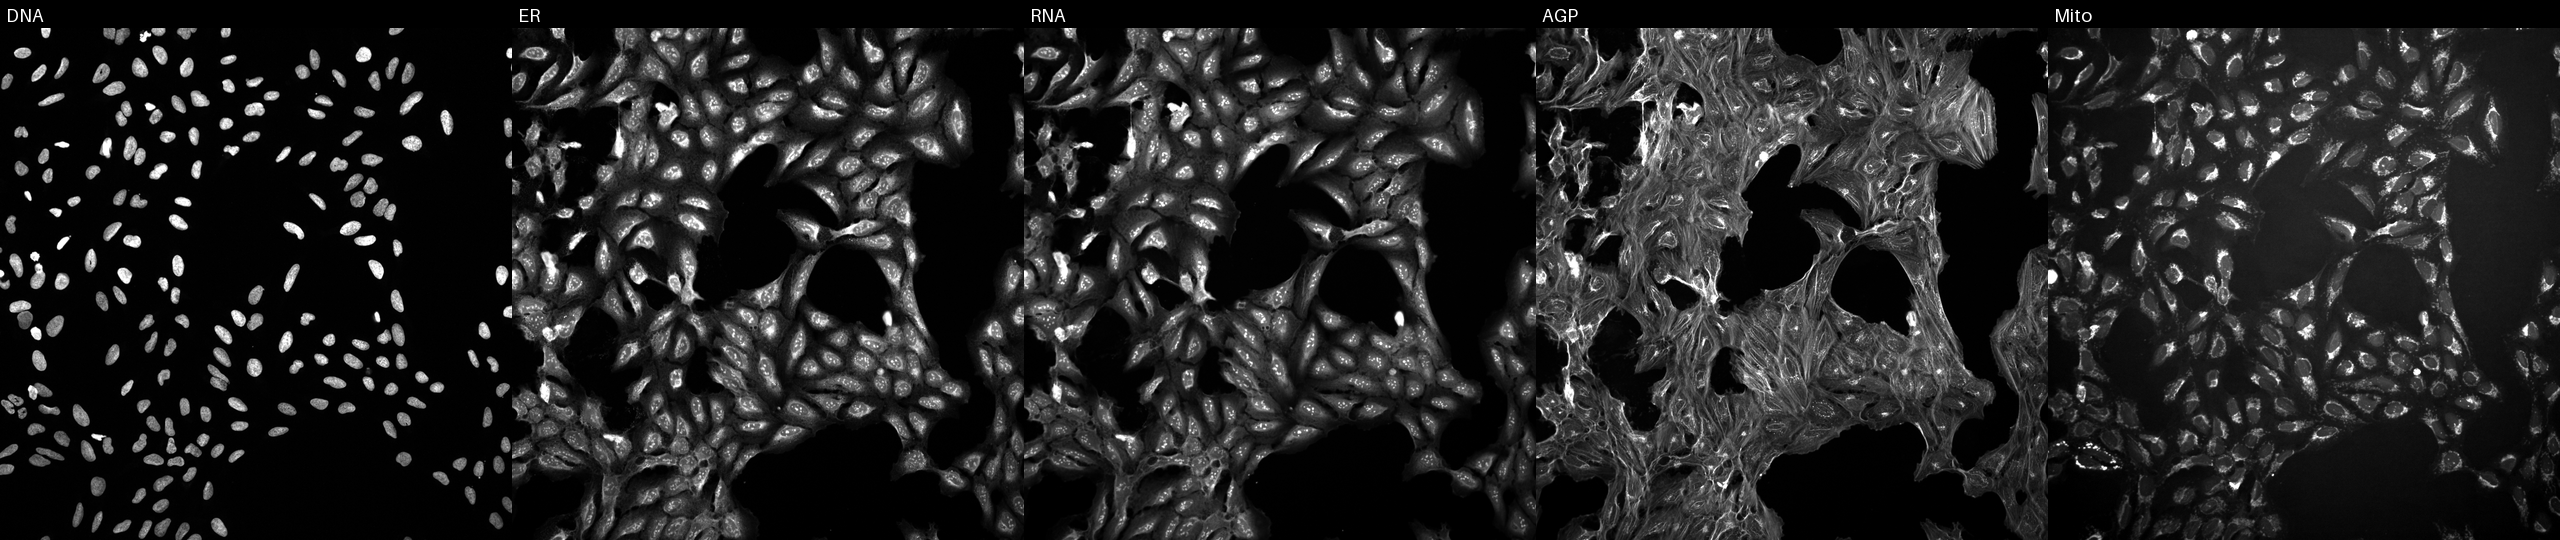
High-content fluorescence microscopy (Cell Painting). Cell line: U2OS. Perturbation: perturbed with a small-molecule compound. Channels (left→right): Hoechst 33342, concanavalin A, SYTO 14, phalloidin and WGA, MitoTracker.